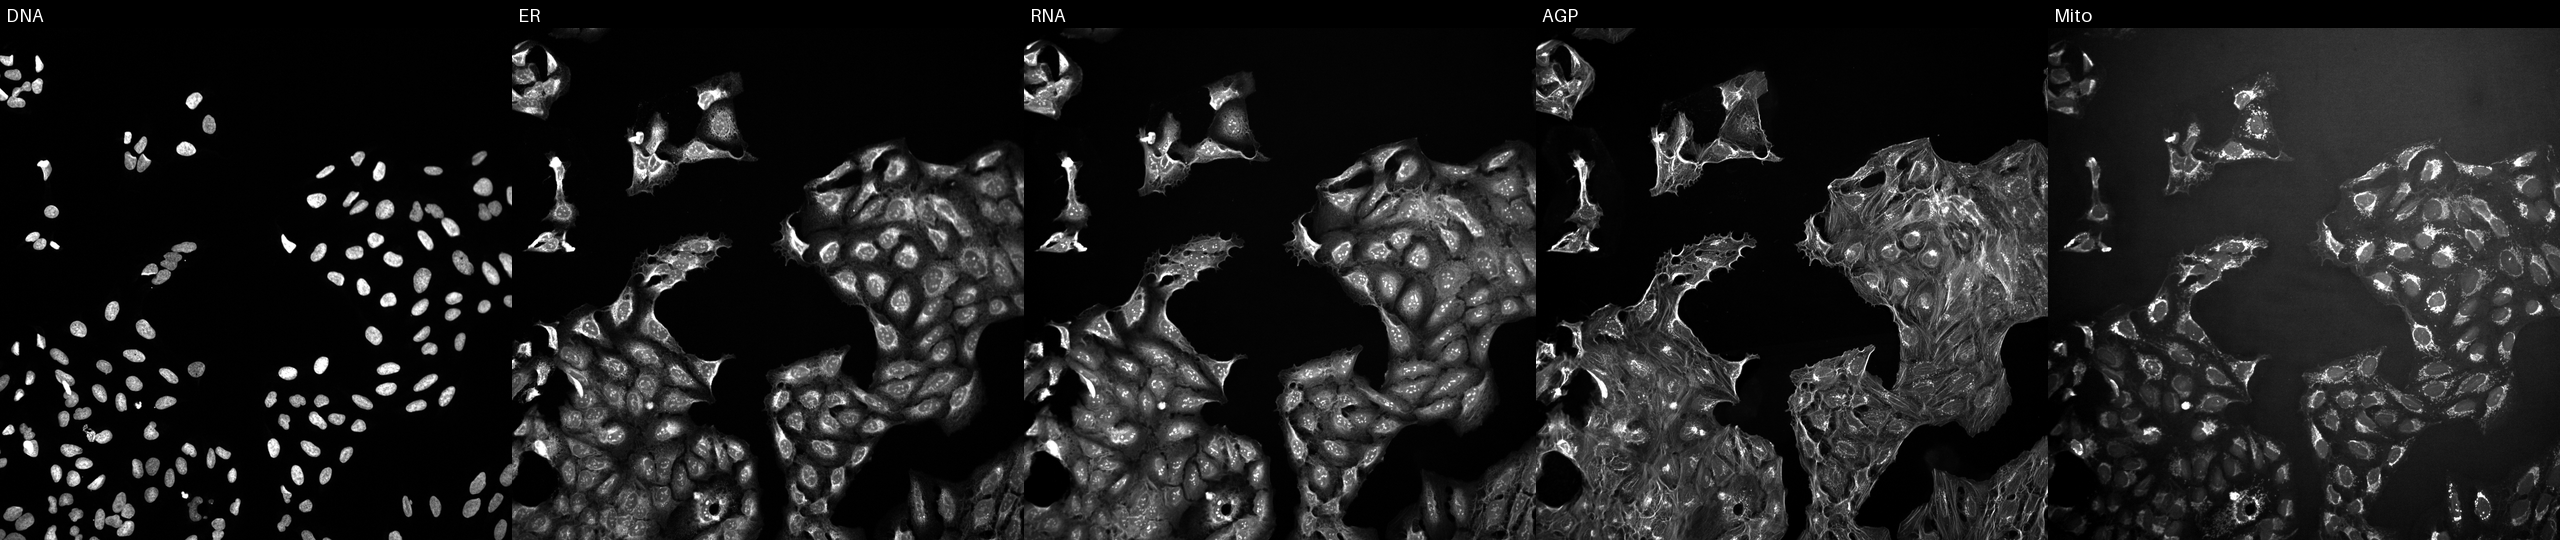
Five-channel Cell Painting image of U2OS cells untreated (empty-well control) (JUMP id JCP2022_999999). The five panels, left to right, show DNA (nuclei); ER (endoplasmic reticulum); RNA (nucleoli and cytoplasmic RNA); AGP (actin cytoskeleton, Golgi, and plasma membrane); Mito (mitochondria).